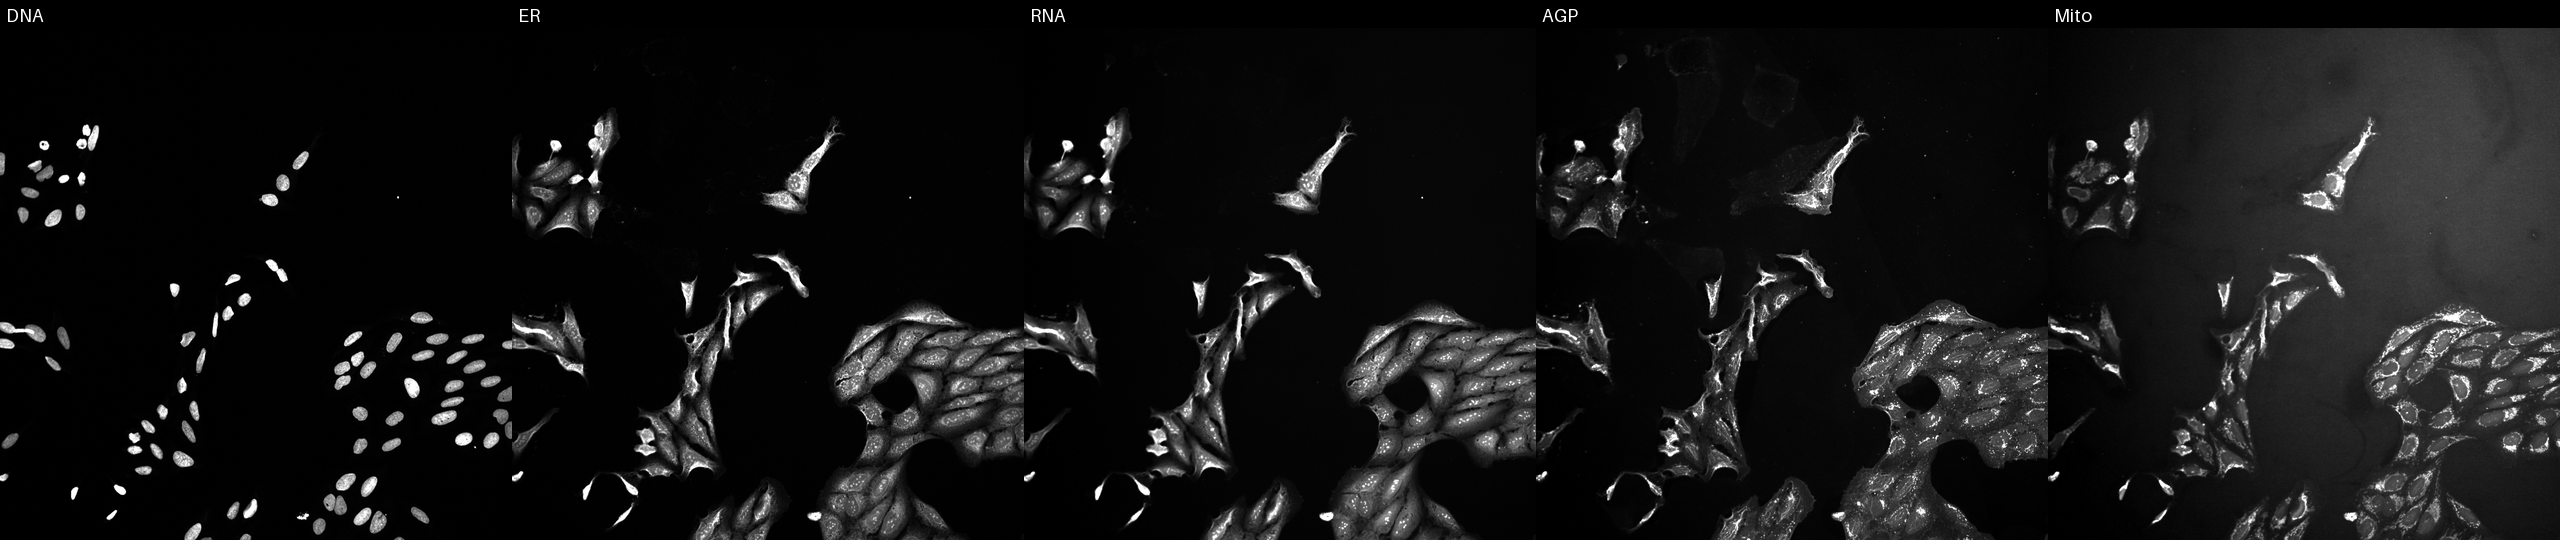
High-content fluorescence microscopy (Cell Painting). Cell line: U2OS. Perturbation: perturbed with a small-molecule compound. From left to right: DNA, ER, RNA, AGP, and Mito. Source 10, plate Dest210803-153958, well G21.